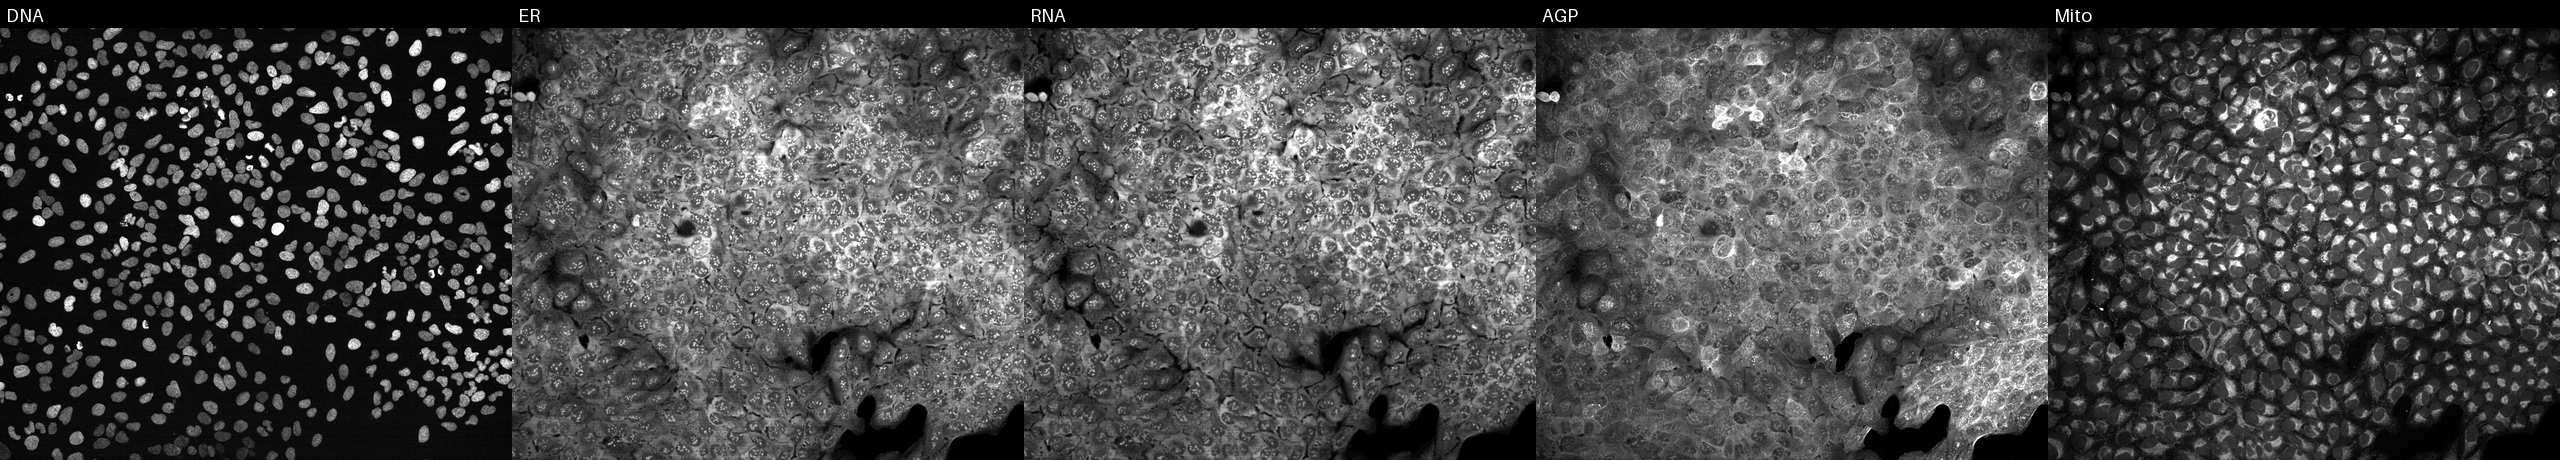
JUMP Cell Painting — CRISPR plate. U2OS cells CRISPR-edited to disrupt SETD7 (JUMP id JCP2022_806290). The five panels, left to right, show DNA, ER, RNA, AGP, and Mito. Source 13, plate CP-CC9-R4-04, well N12.